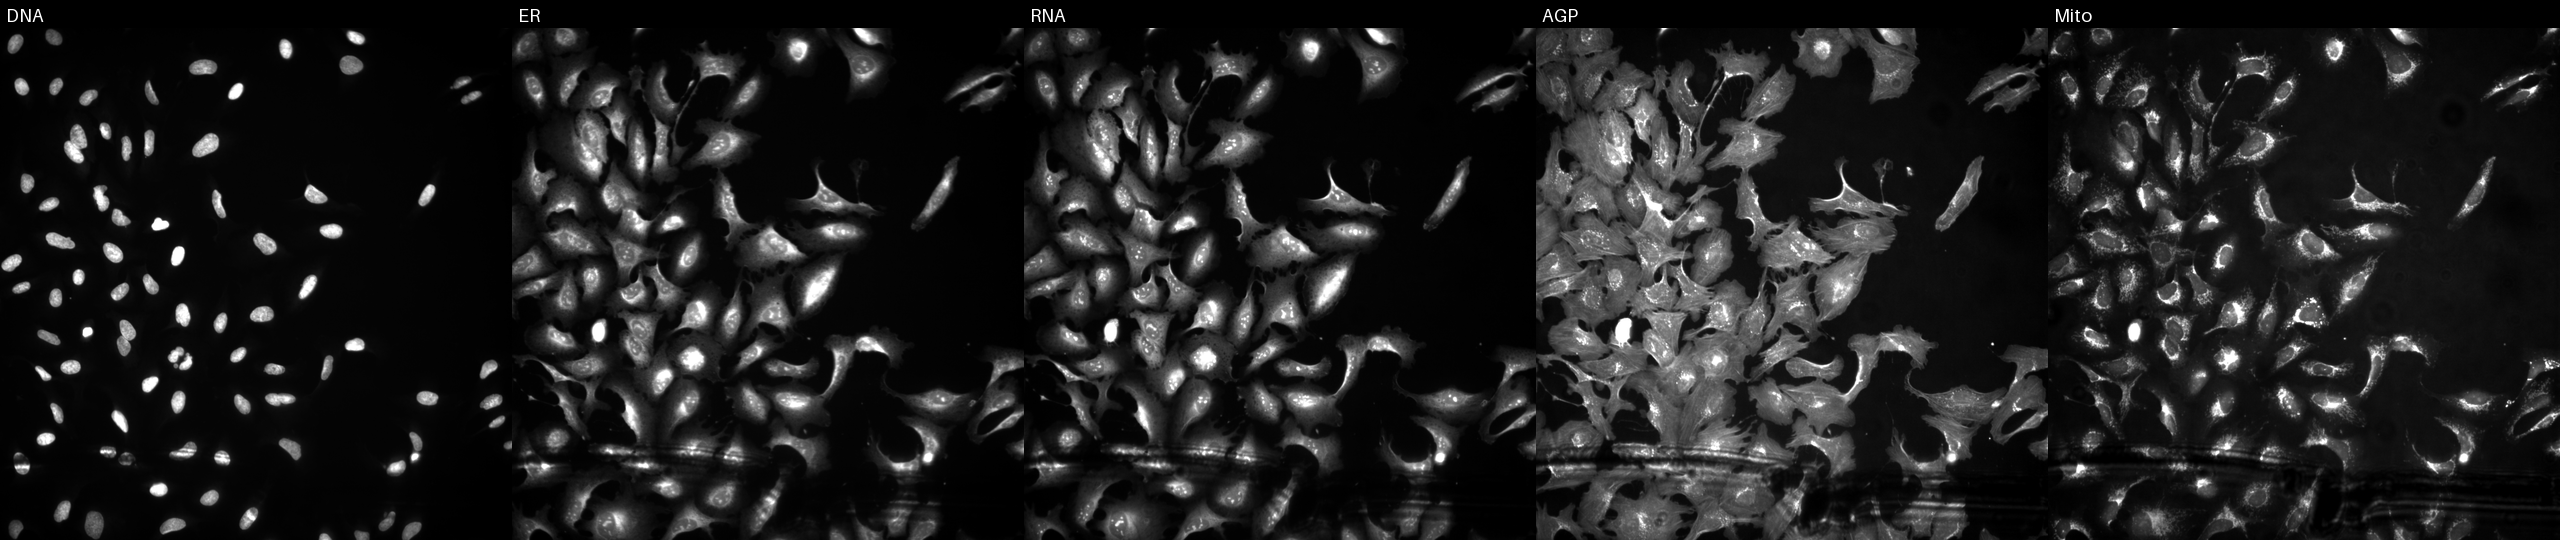
The five panels, left to right, show DNA (nuclei); ER (endoplasmic reticulum); RNA (nucleoli and cytoplasmic RNA); AGP (actin cytoskeleton, Golgi, and plasma membrane); Mito (mitochondria). U2OS osteosarcoma cells treated with TC-S-7004 (positive-control compound). Cell Painting assay, JUMP-CP dataset.